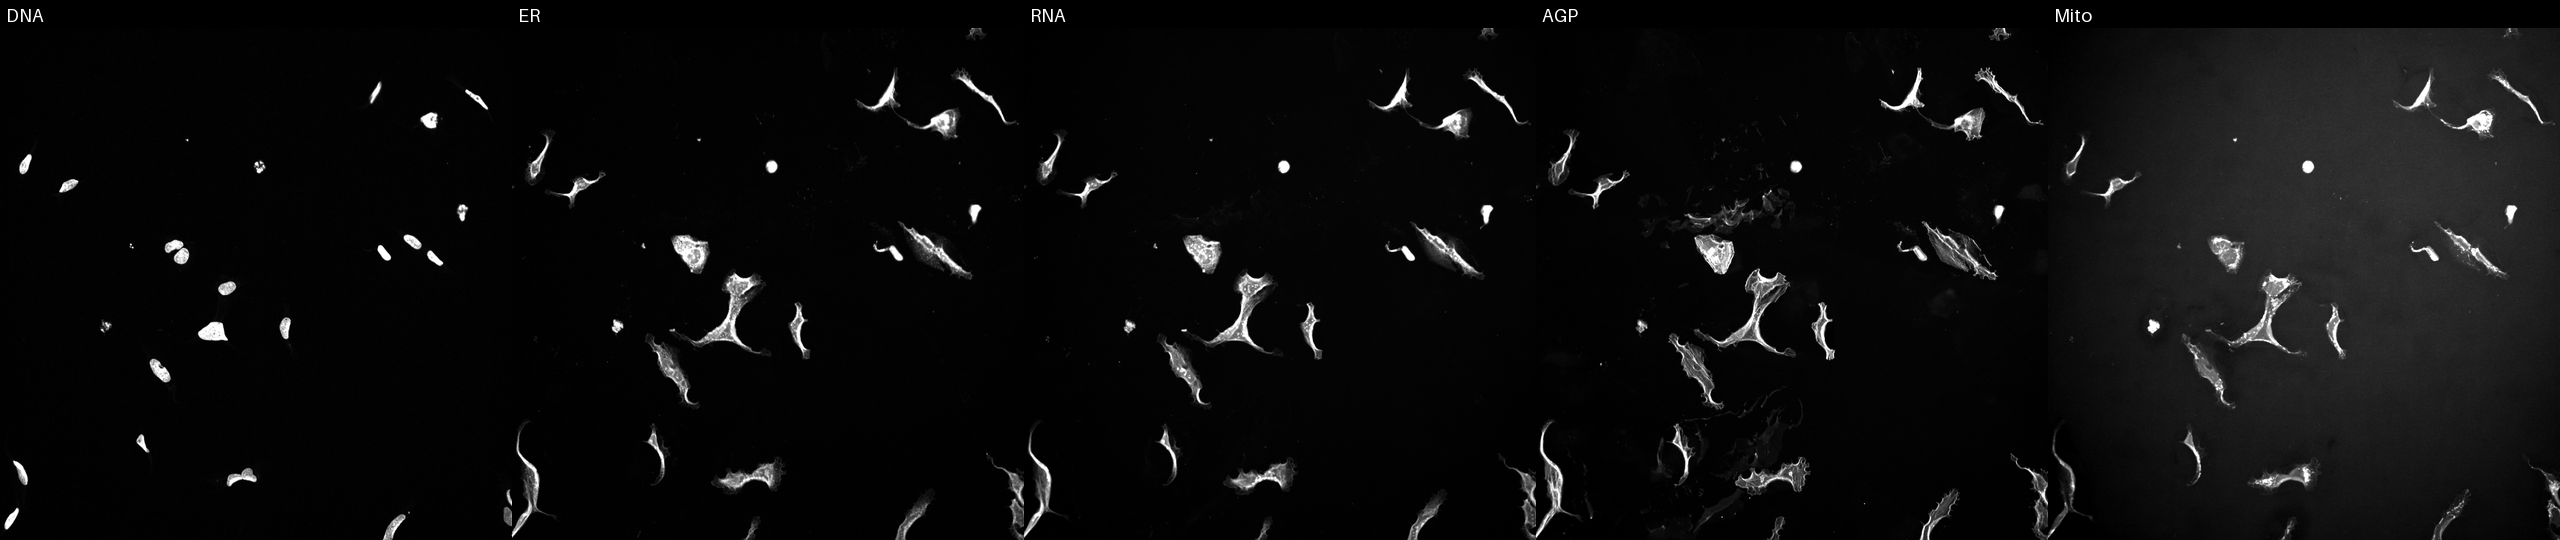
This image strip shows the five Cell Painting channels for a single field of U2OS cells exposed to a small-molecule compound (JUMP id JCP2022_109917). From left to right: DNA, ER, RNA, AGP, and Mito.